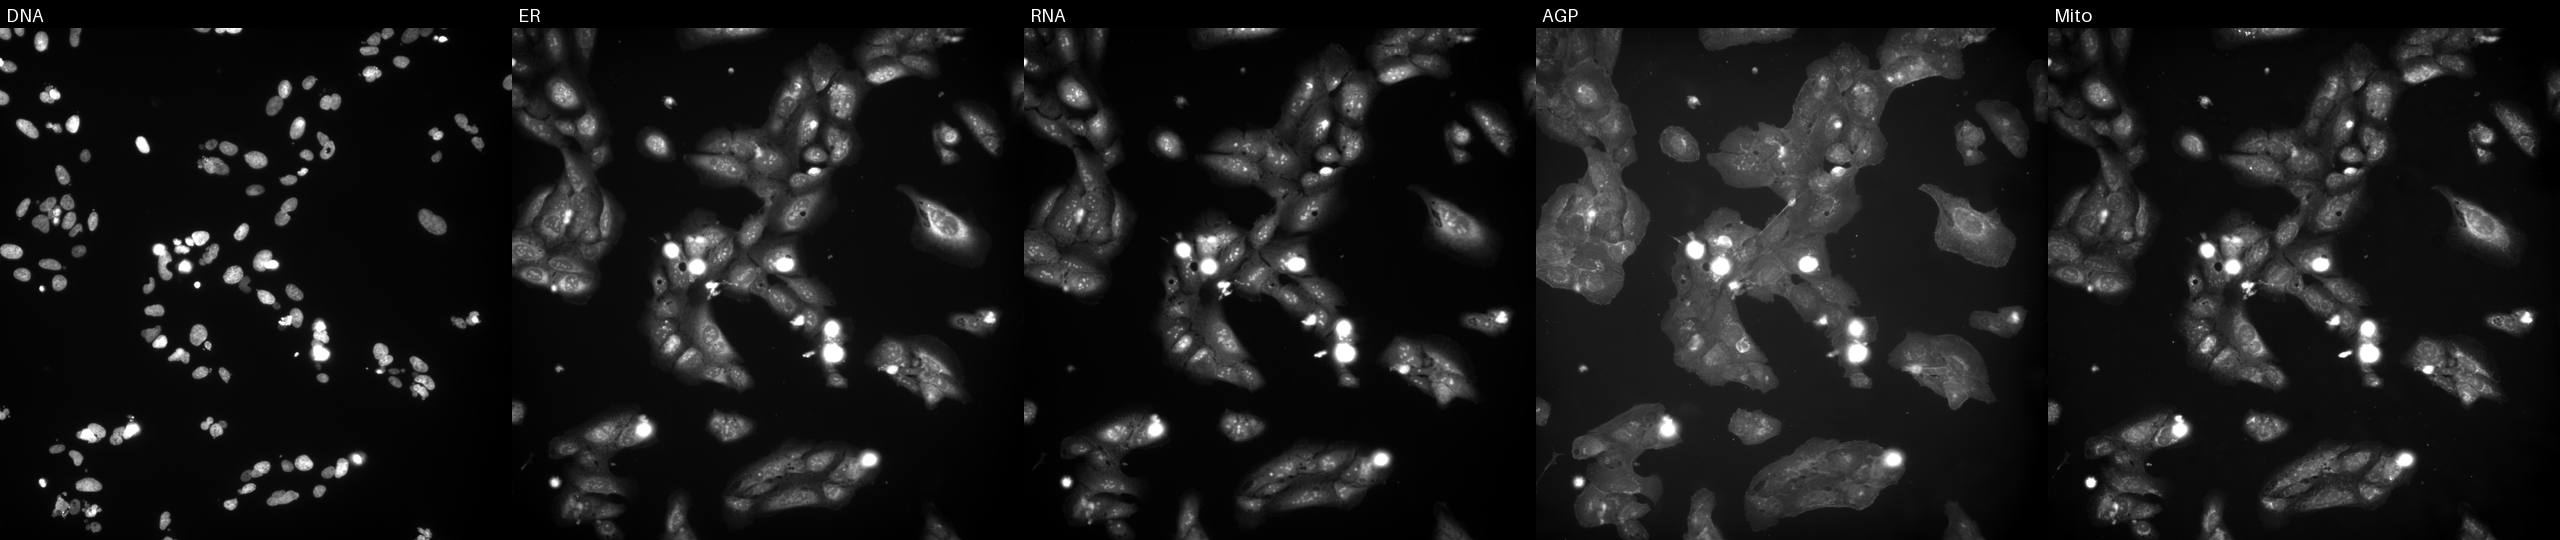
This image strip shows the five Cell Painting channels for a single field of U2OS cells treated with a small-molecule compound (InChIKey VPLLRGQEDZVIBF-UHFFFAOYSA-N) (JUMP id JCP2022_095456). From left to right: DNA, ER, RNA, AGP, and Mito. Source 9, plate GR00003381, well C30.